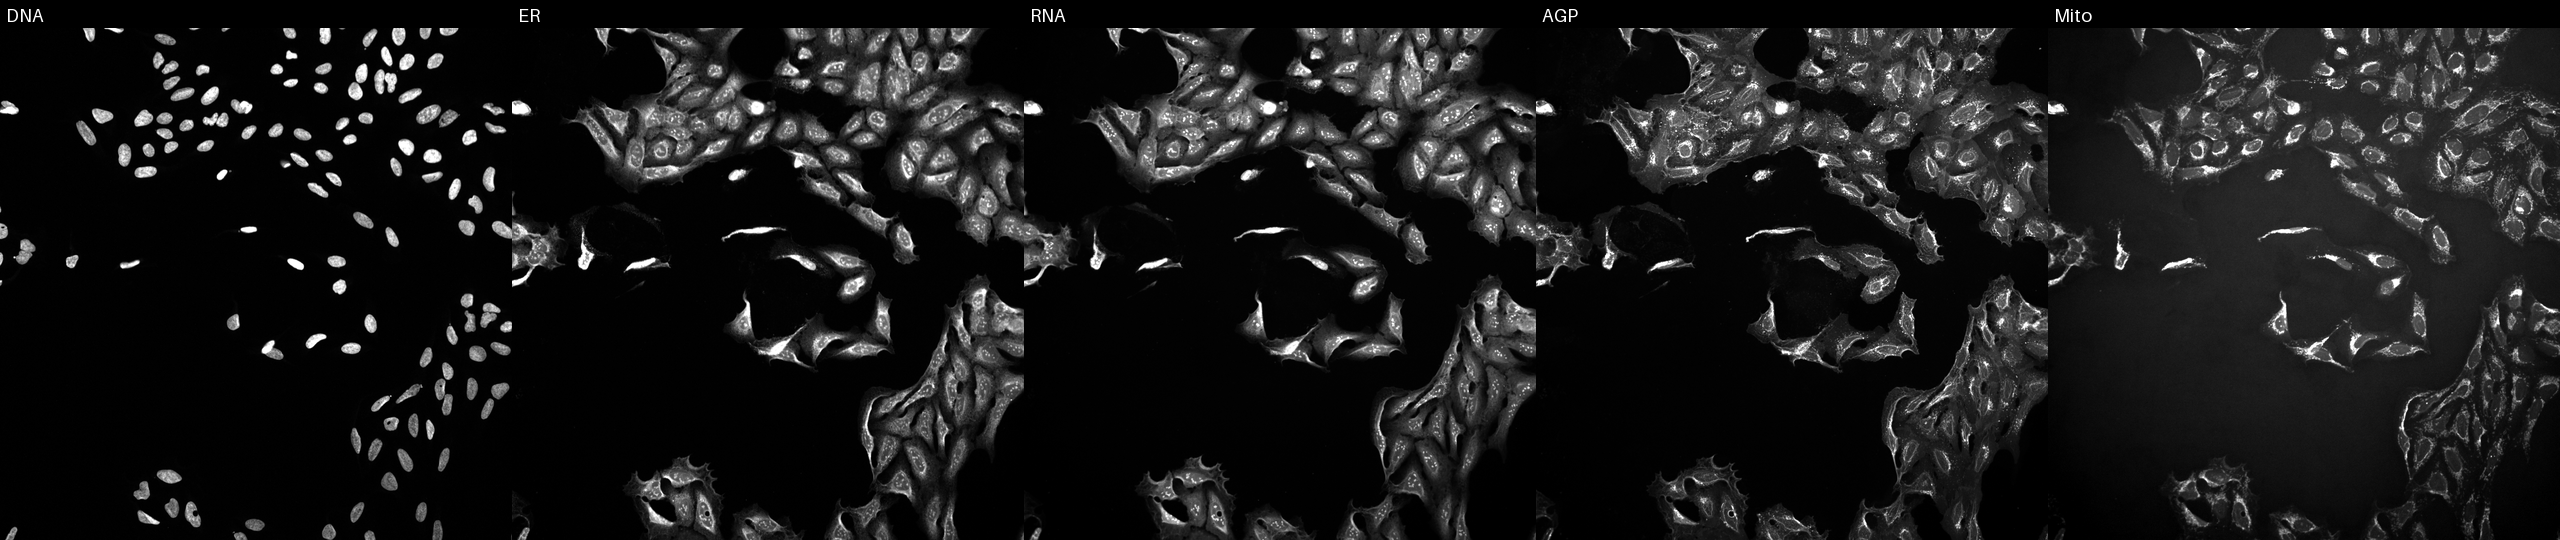
Panels show, left to right, DNA (nuclei); ER (endoplasmic reticulum); RNA (nucleoli and cytoplasmic RNA); AGP (actin cytoskeleton, Golgi, and plasma membrane); Mito (mitochondria). U2OS osteosarcoma cells perturbed with a small-molecule compound (InChIKey XRVDGNKRPOAQTN-UHFFFAOYSA-N). Cell Painting assay, JUMP-CP dataset.